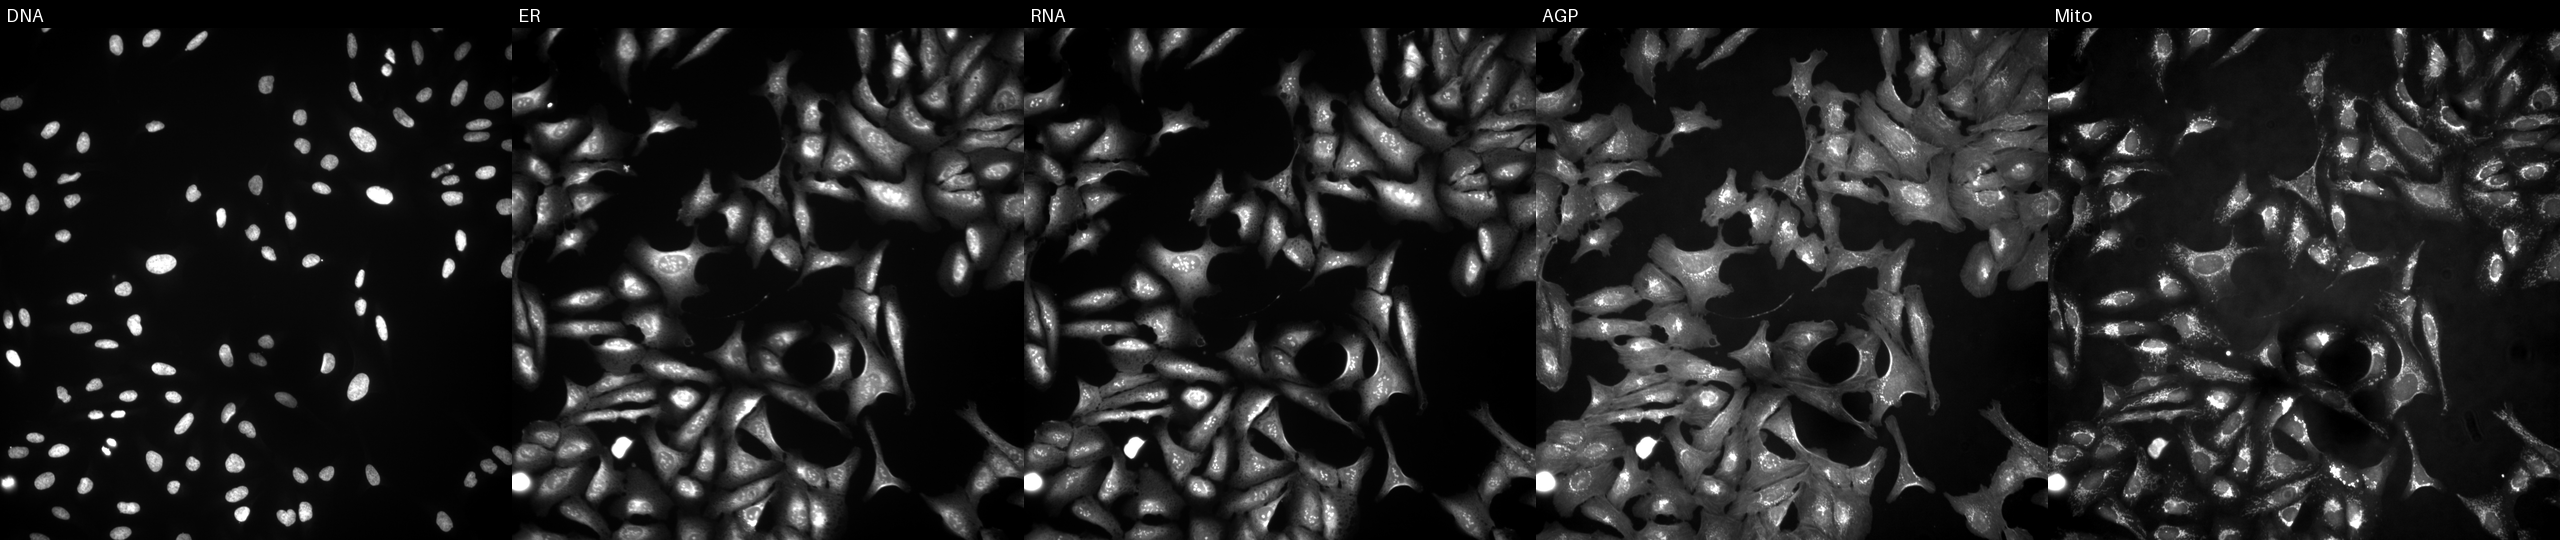
This image strip shows the five Cell Painting channels for a single field of U2OS cells overexpressing IDNK via ORF transduction. The five panels, left to right, show DNA (nuclei); ER (endoplasmic reticulum); RNA (nucleoli and cytoplasmic RNA); AGP (actin cytoskeleton, Golgi, and plasma membrane); Mito (mitochondria).